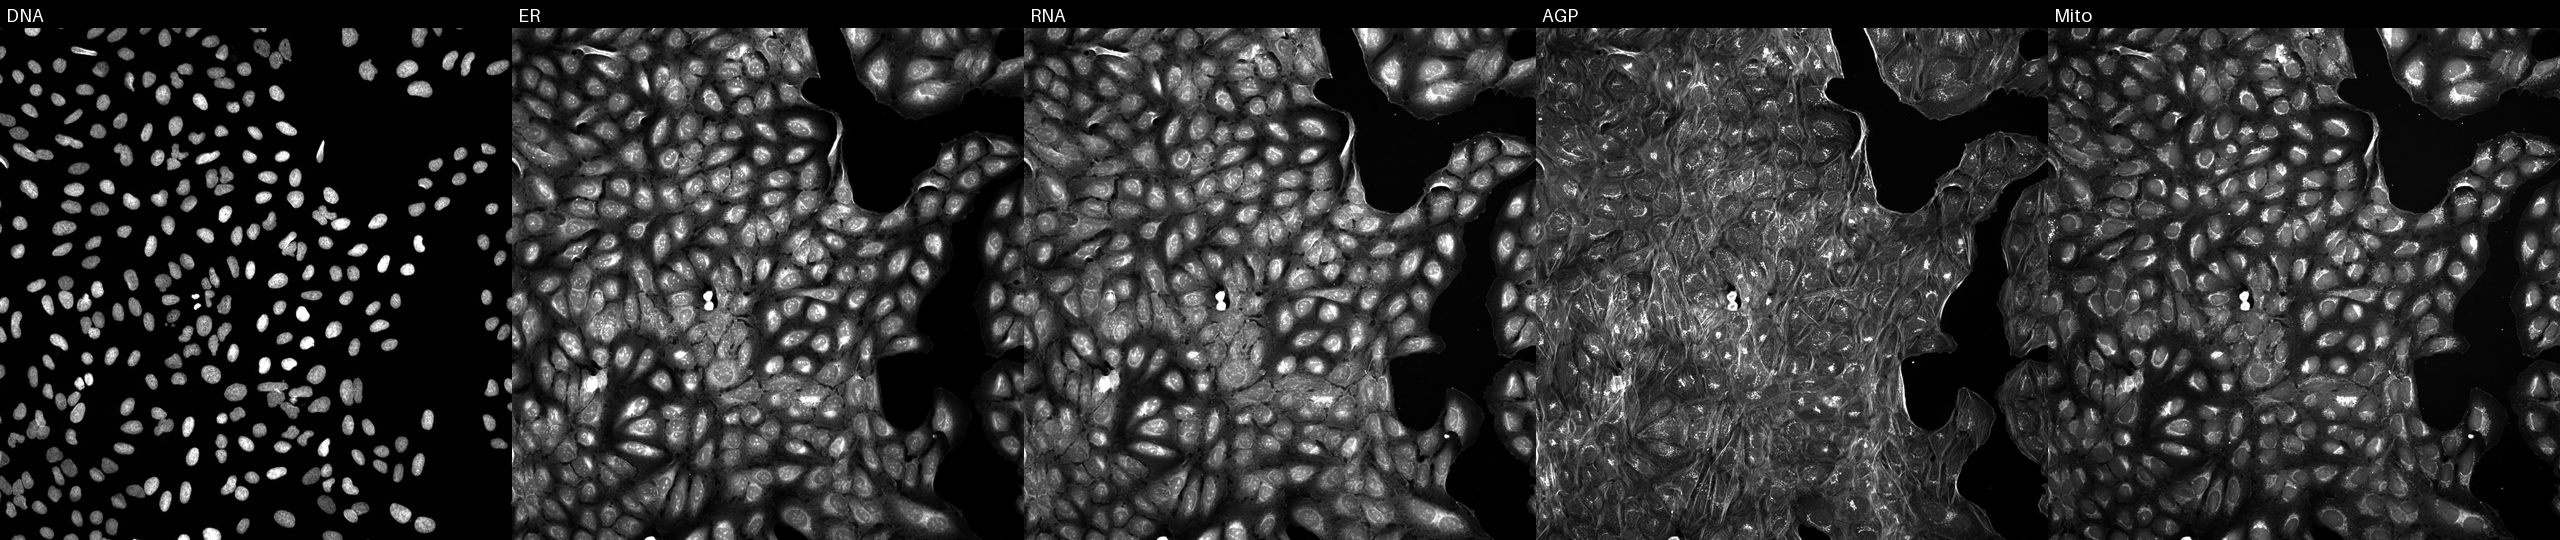
U2OS cells, Cell Painting assay, perturbed with a small-molecule compound. The five panels, left to right, show Hoechst 33342, concanavalin A, SYTO 14, phalloidin and WGA, MitoTracker. Each panel is percentile-stretched 16-bit fluorescence.